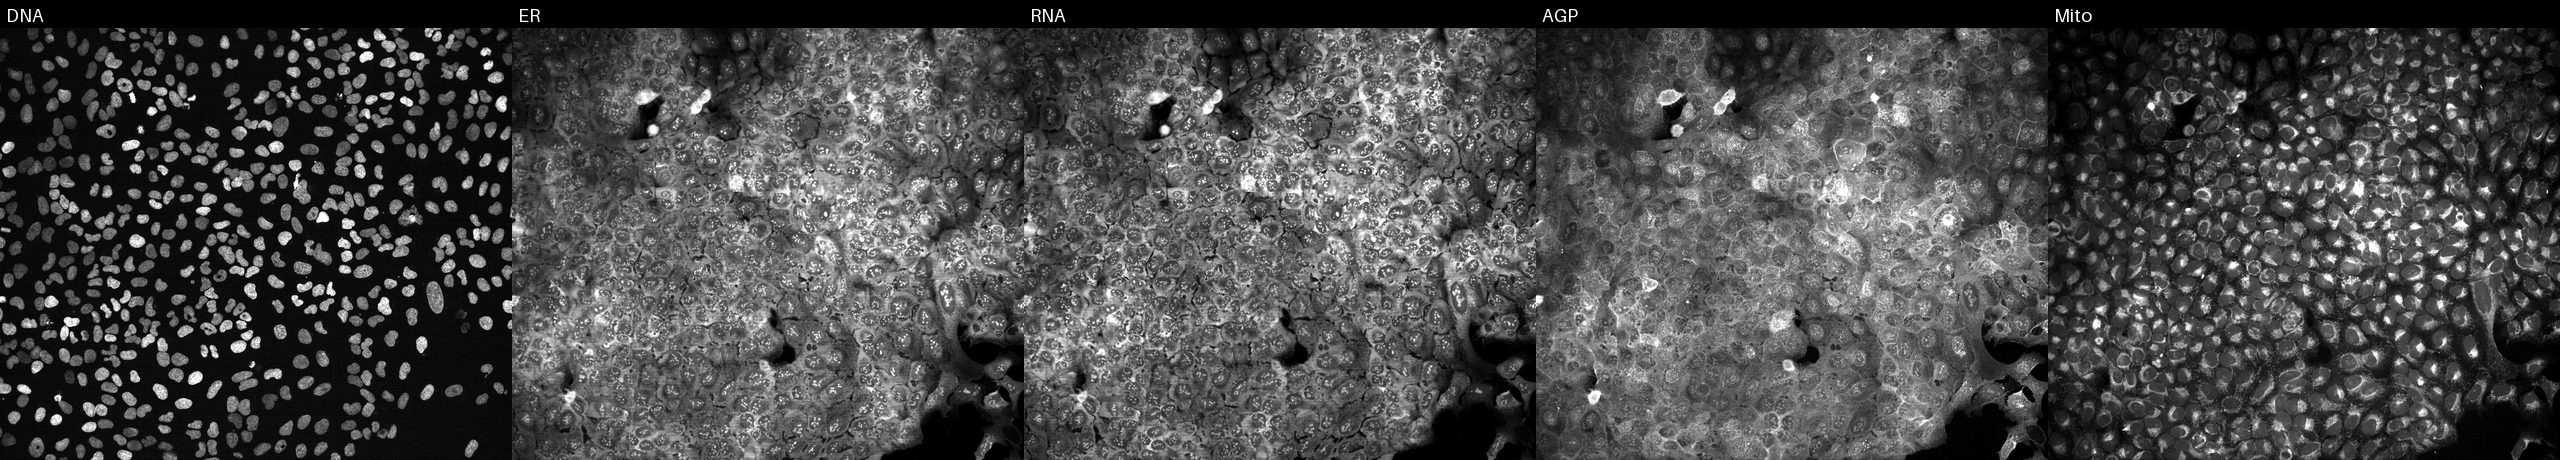
High-content fluorescence microscopy (Cell Painting). Cell line: U2OS. Perturbation: with SFXN1 knocked out by CRISPR (JUMP id JCP2022_806300). Channels (left→right): DNA, ER, RNA, AGP, and Mito.